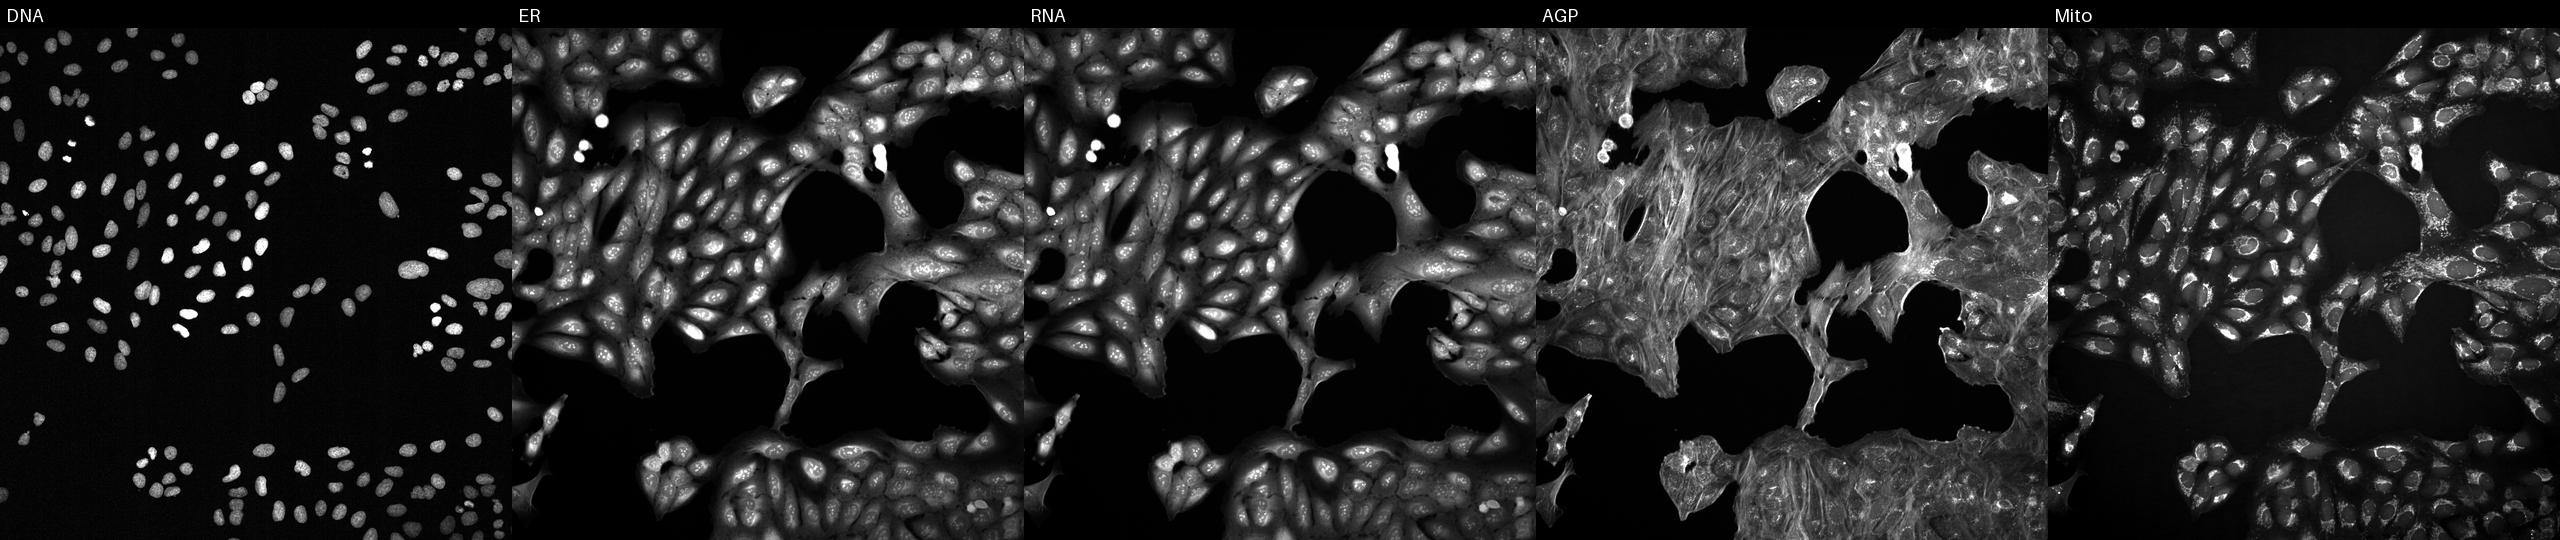
This image strip shows the five Cell Painting channels for a single field of U2OS cells exposed to a small-molecule compound (InChIKey PYEFPDQFAZNXLI-UHFFFAOYSA-N) [SMILES: Cc1ccc(NC(=O)c2cccc(N(C)C)c2)cc1NC(=O)c1ccc(O)cc1] (JUMP id JCP2022_071733). The five panels, left to right, show DNA, ER, RNA, AGP, and Mito.